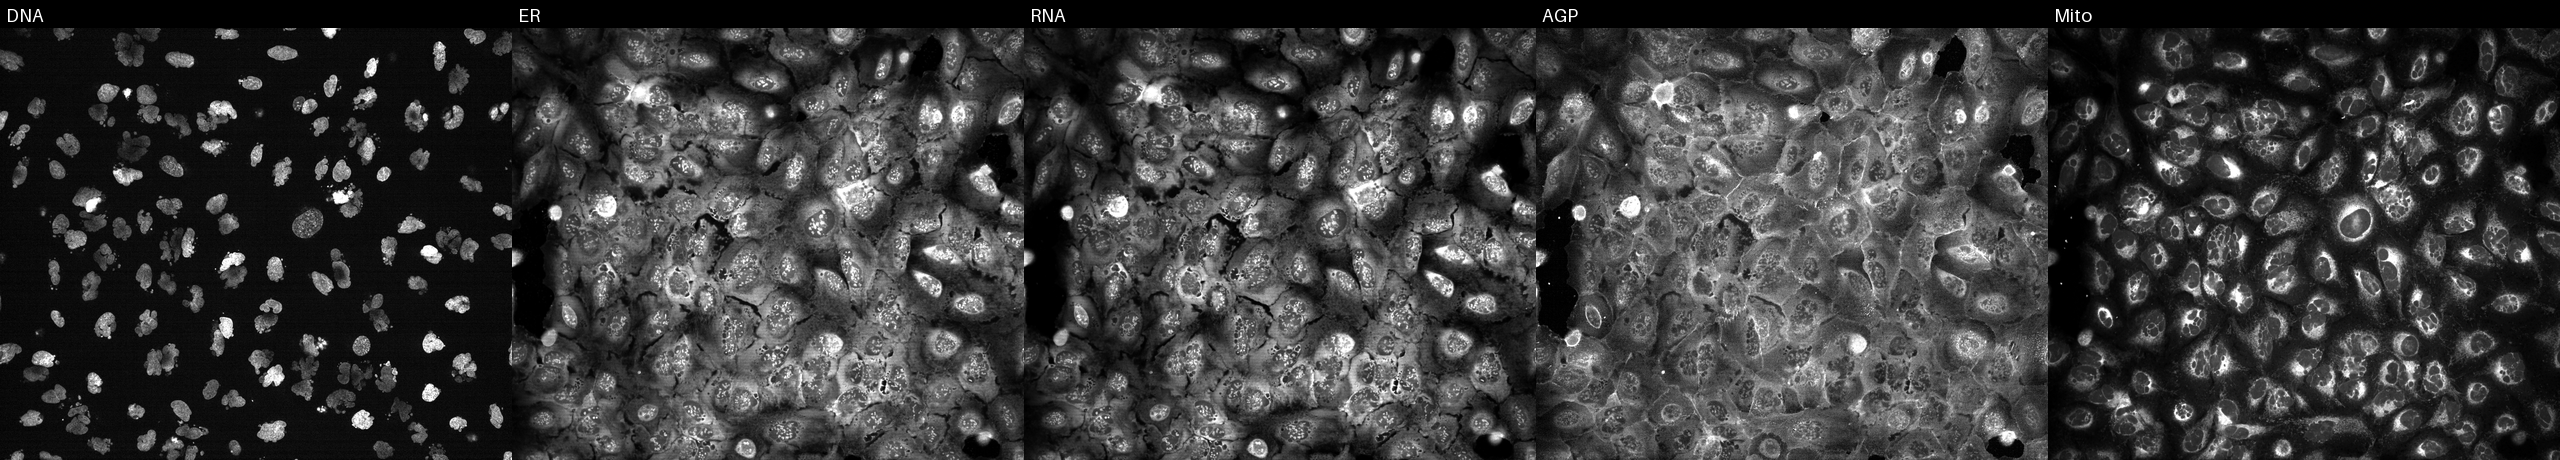
High-content fluorescence microscopy (Cell Painting). Cell line: U2OS. Perturbation: treated with AMG900 (positive-control compound). From left to right: Hoechst 33342, concanavalin A, SYTO 14, phalloidin and WGA, MitoTracker. Source 13, plate CP-CC9-R3-02, well F24.